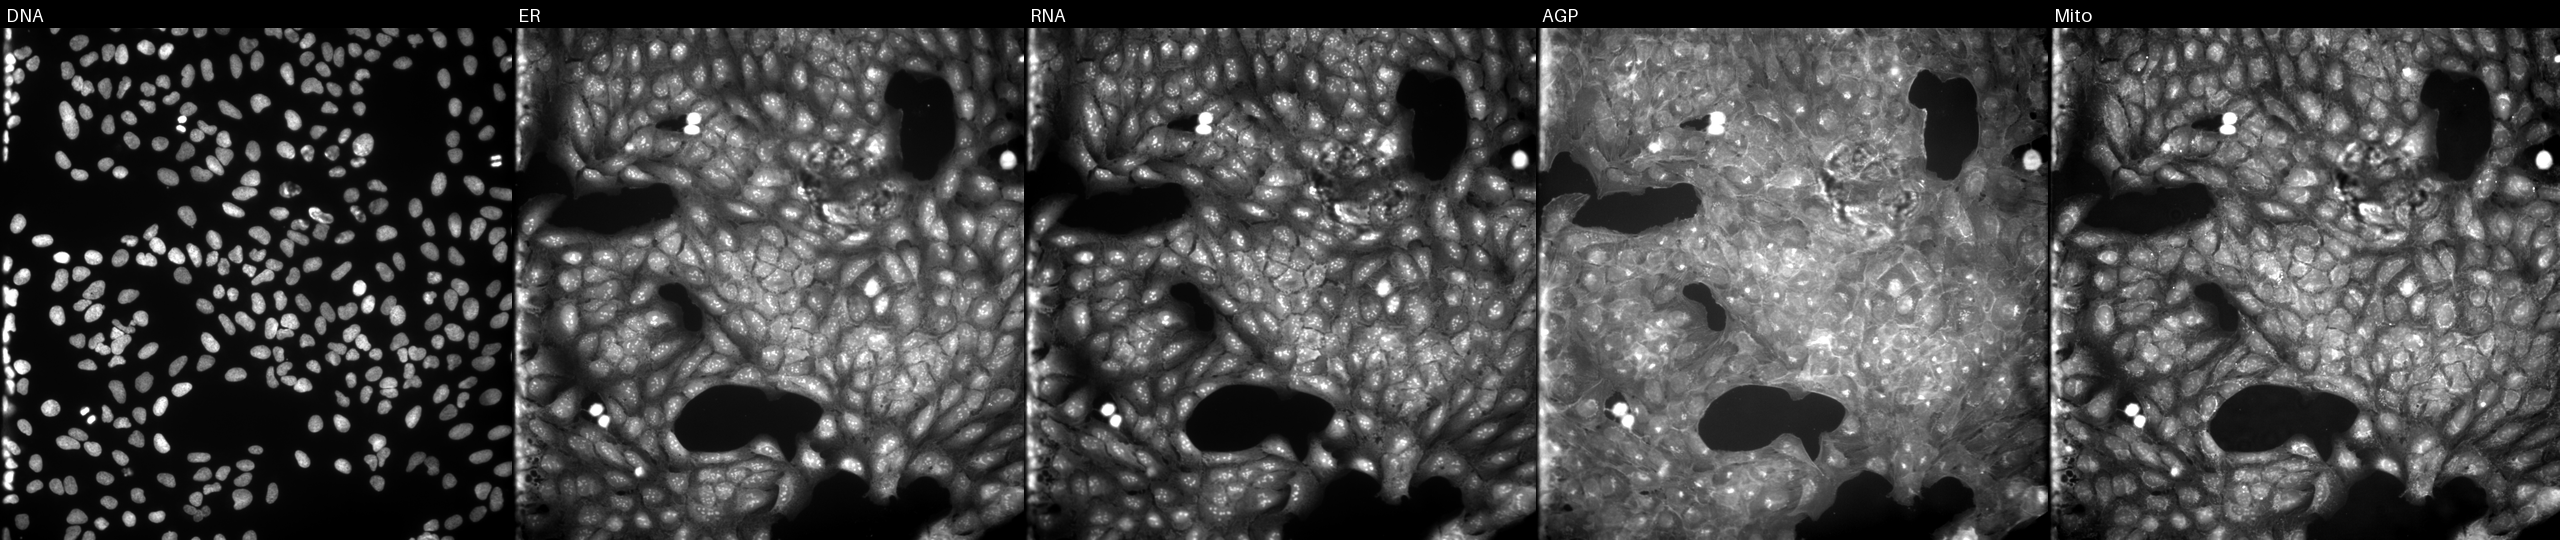
Panels show, left to right, Hoechst 33342, concanavalin A, SYTO 14, phalloidin and WGA, MitoTracker. U2OS osteosarcoma cells exposed to a small-molecule compound. Cell Painting assay, JUMP-CP dataset.